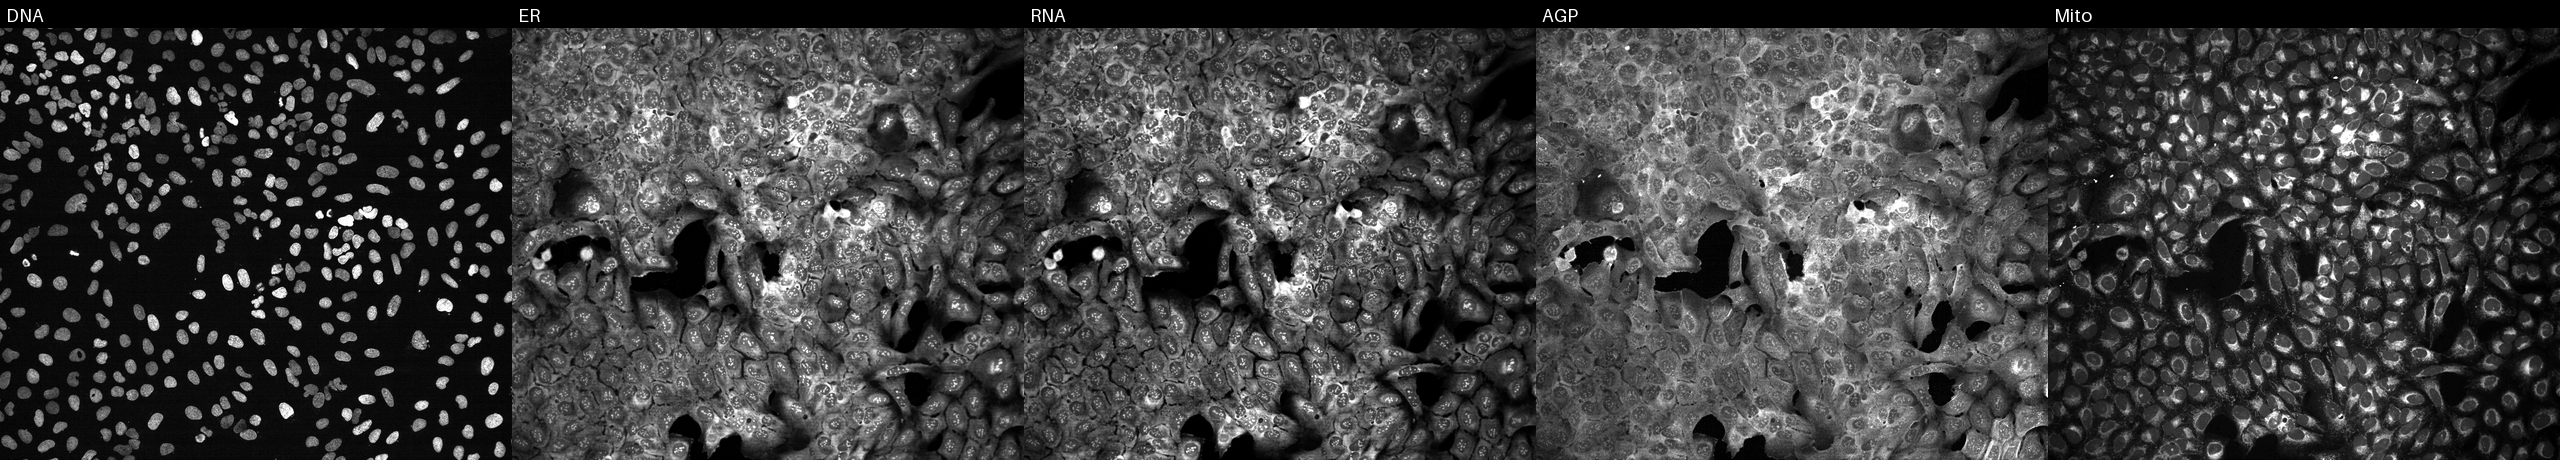
High-content fluorescence microscopy (Cell Painting). Cell line: U2OS. Perturbation: CRISPR-edited to disrupt VNN3. From left to right: DNA, ER, RNA, AGP, and Mito. Source 13, plate CP-CC9-R3-01, well J08.